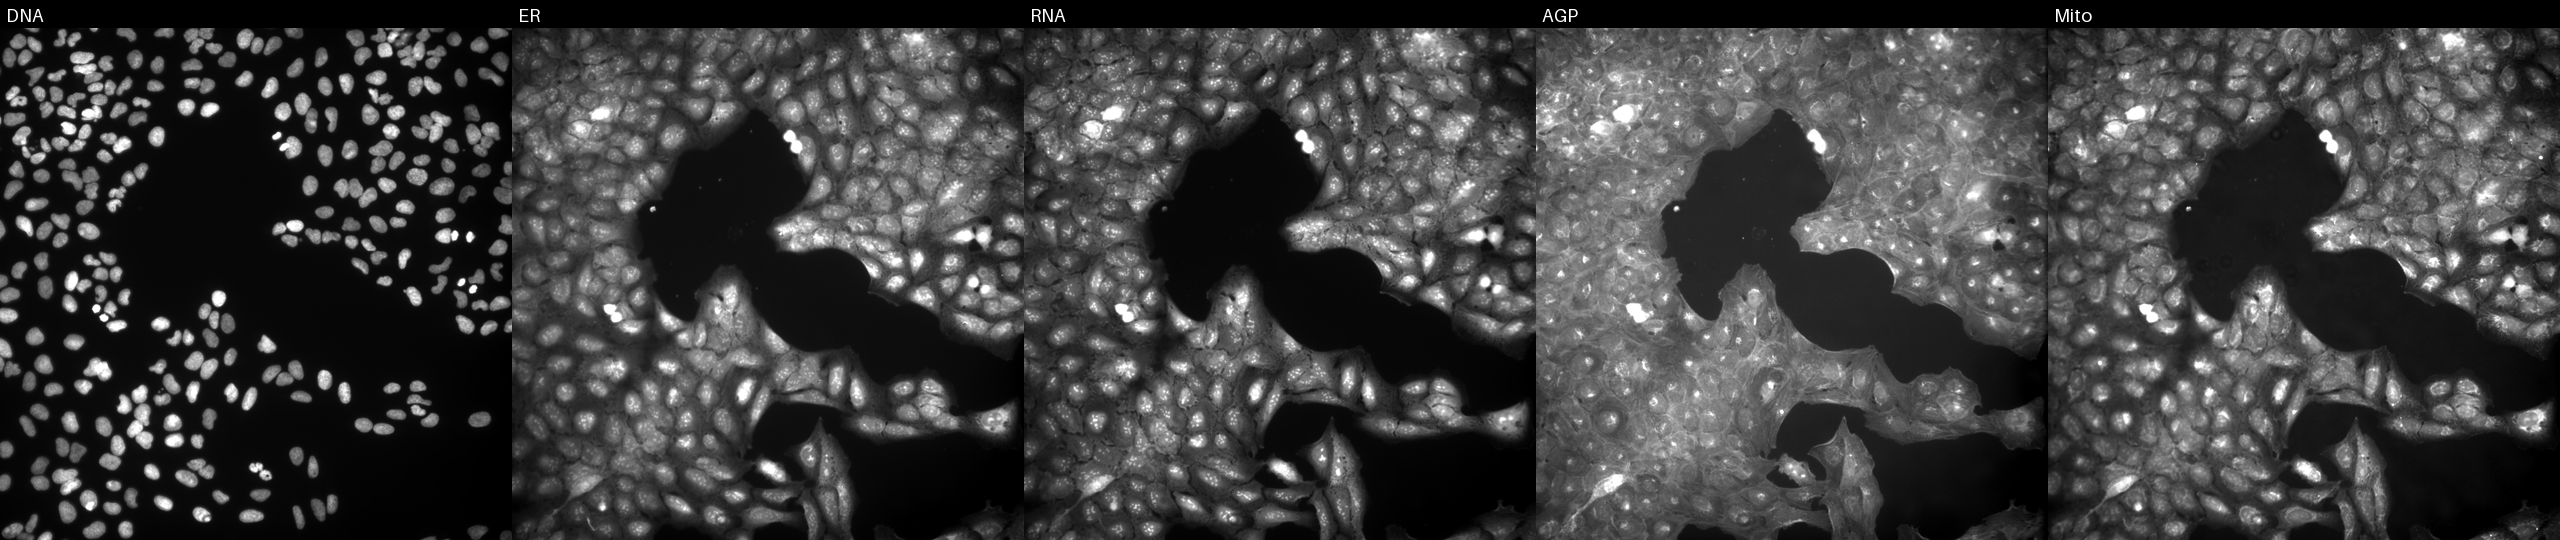
U2OS cells, Cell Painting assay, exposed to a small-molecule compound. Panels show, left to right, DNA, ER, RNA, AGP, and Mito. Each panel is percentile-stretched 16-bit fluorescence.